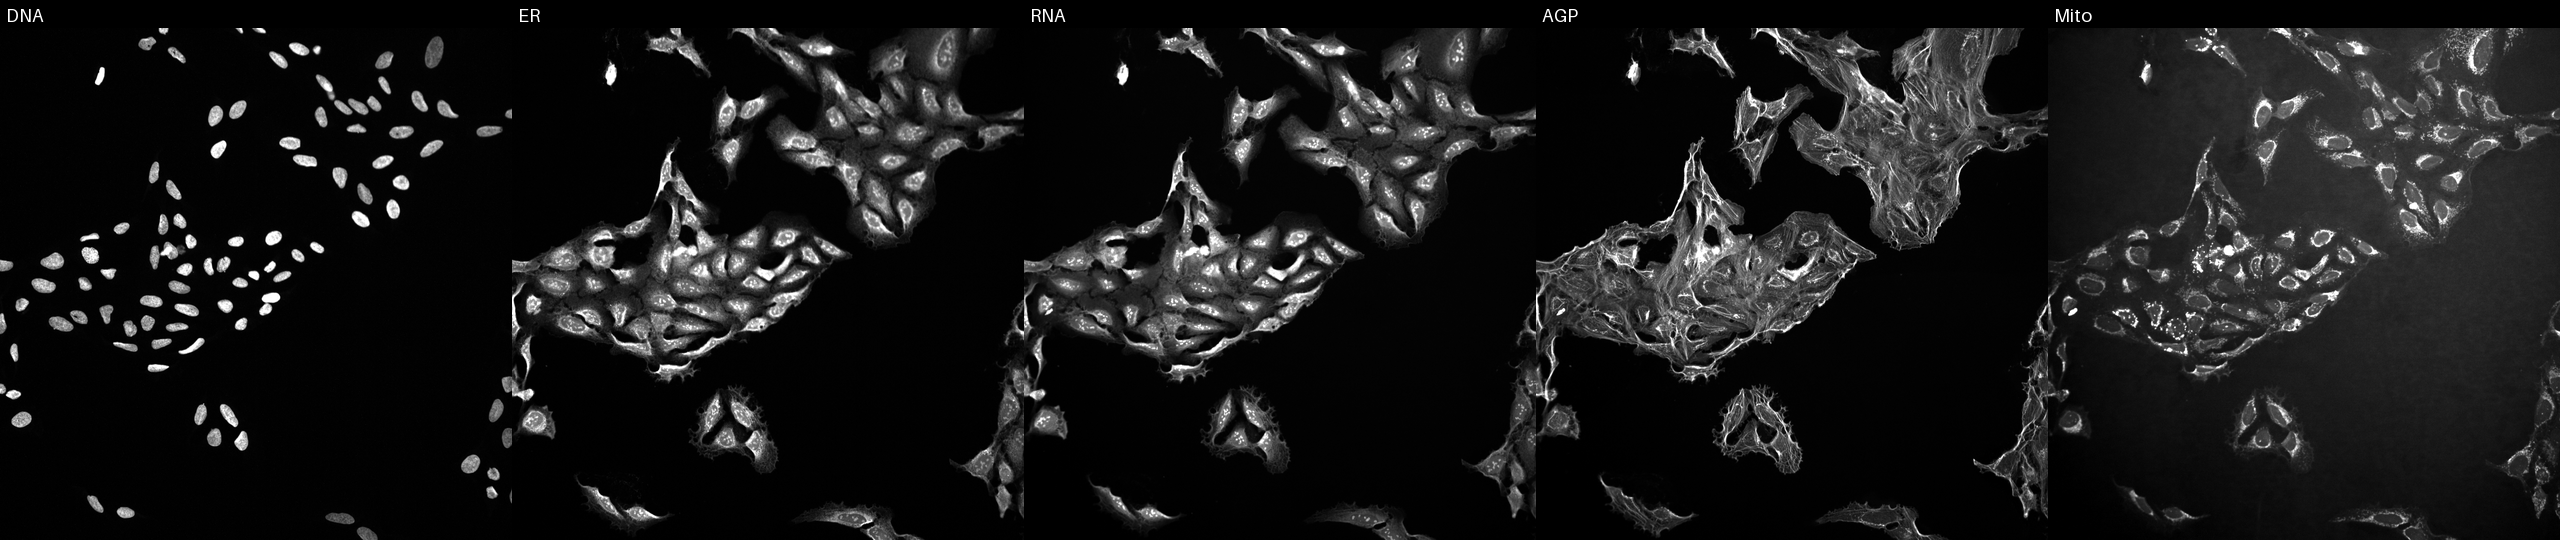
High-content fluorescence microscopy (Cell Painting). Cell line: U2OS. Perturbation: exposed to a small-molecule compound (InChIKey ZQPXNYLXYNRFNP-UHFFFAOYSA-N) (JUMP id JCP2022_115049). Panels show, left to right, DNA (nuclei); ER (endoplasmic reticulum); RNA (nucleoli and cytoplasmic RNA); AGP (actin cytoskeleton, Golgi, and plasma membrane); Mito (mitochondria). Source 10, plate Dest210726-160150, well C14.